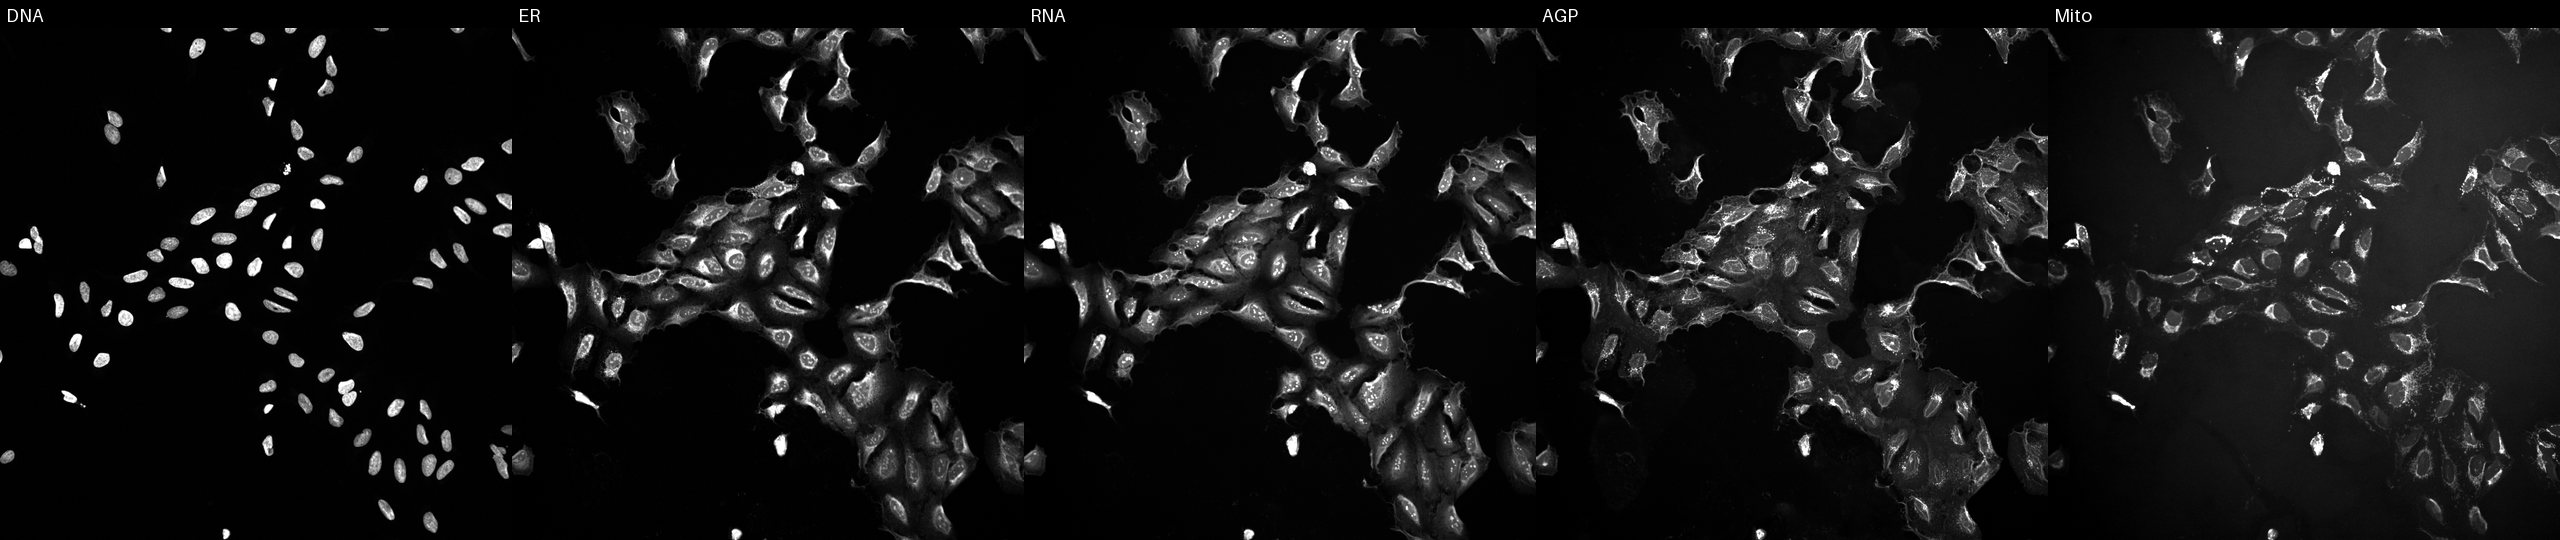
Five-channel Cell Painting image of U2OS cells treated with a small-molecule compound (JUMP id JCP2022_065525). Panels show, left to right, DNA (nuclei); ER (endoplasmic reticulum); RNA (nucleoli and cytoplasmic RNA); AGP (actin cytoskeleton, Golgi, and plasma membrane); Mito (mitochondria). Source 10, plate Dest210803-153958, well M14.